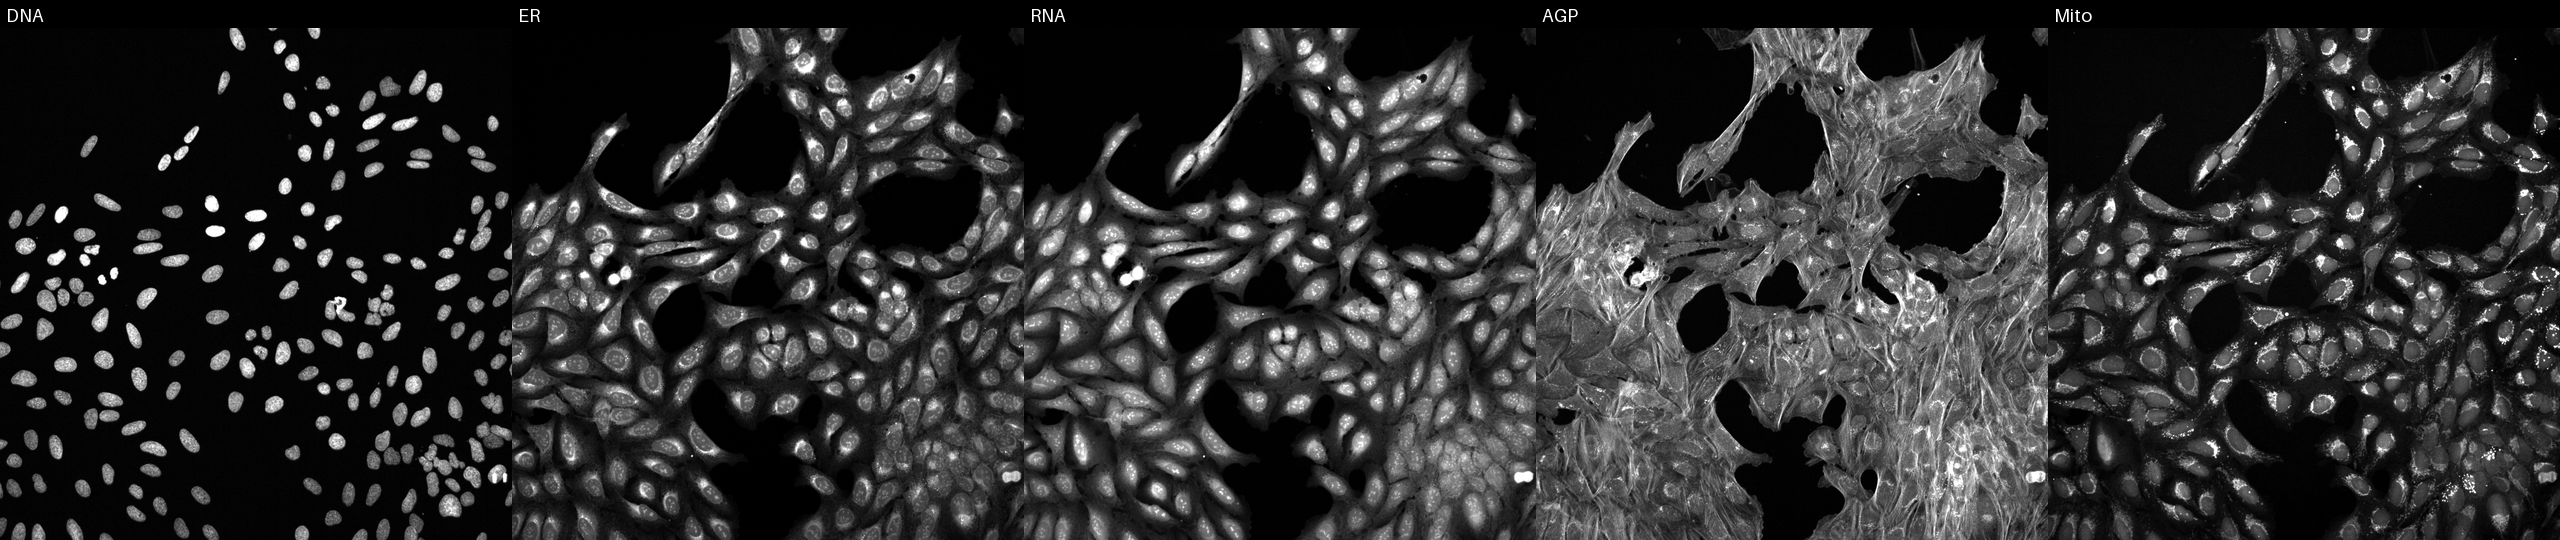
This image strip shows the five Cell Painting channels for a single field of U2OS cells exposed to DMSO alone as a negative control. The five panels, left to right, show Hoechst 33342, concanavalin A, SYTO 14, phalloidin and WGA, MitoTracker.